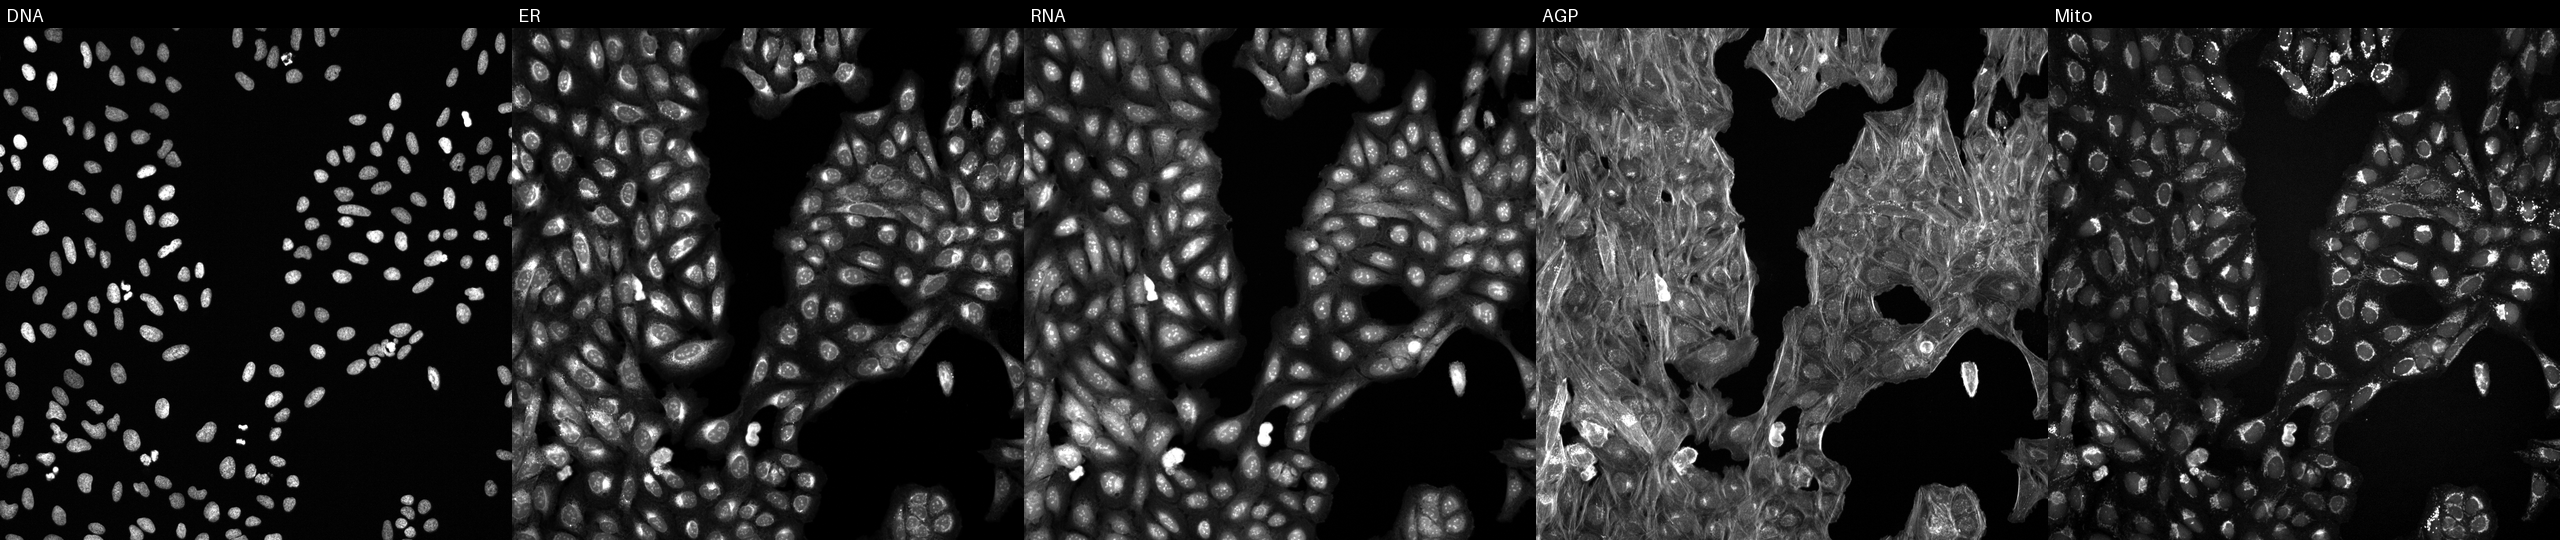
High-content fluorescence microscopy (Cell Painting). Cell line: U2OS. Perturbation: treated with a small-molecule compound (JUMP id JCP2022_092700). Channels (left→right): DNA, ER, RNA, AGP, and Mito.